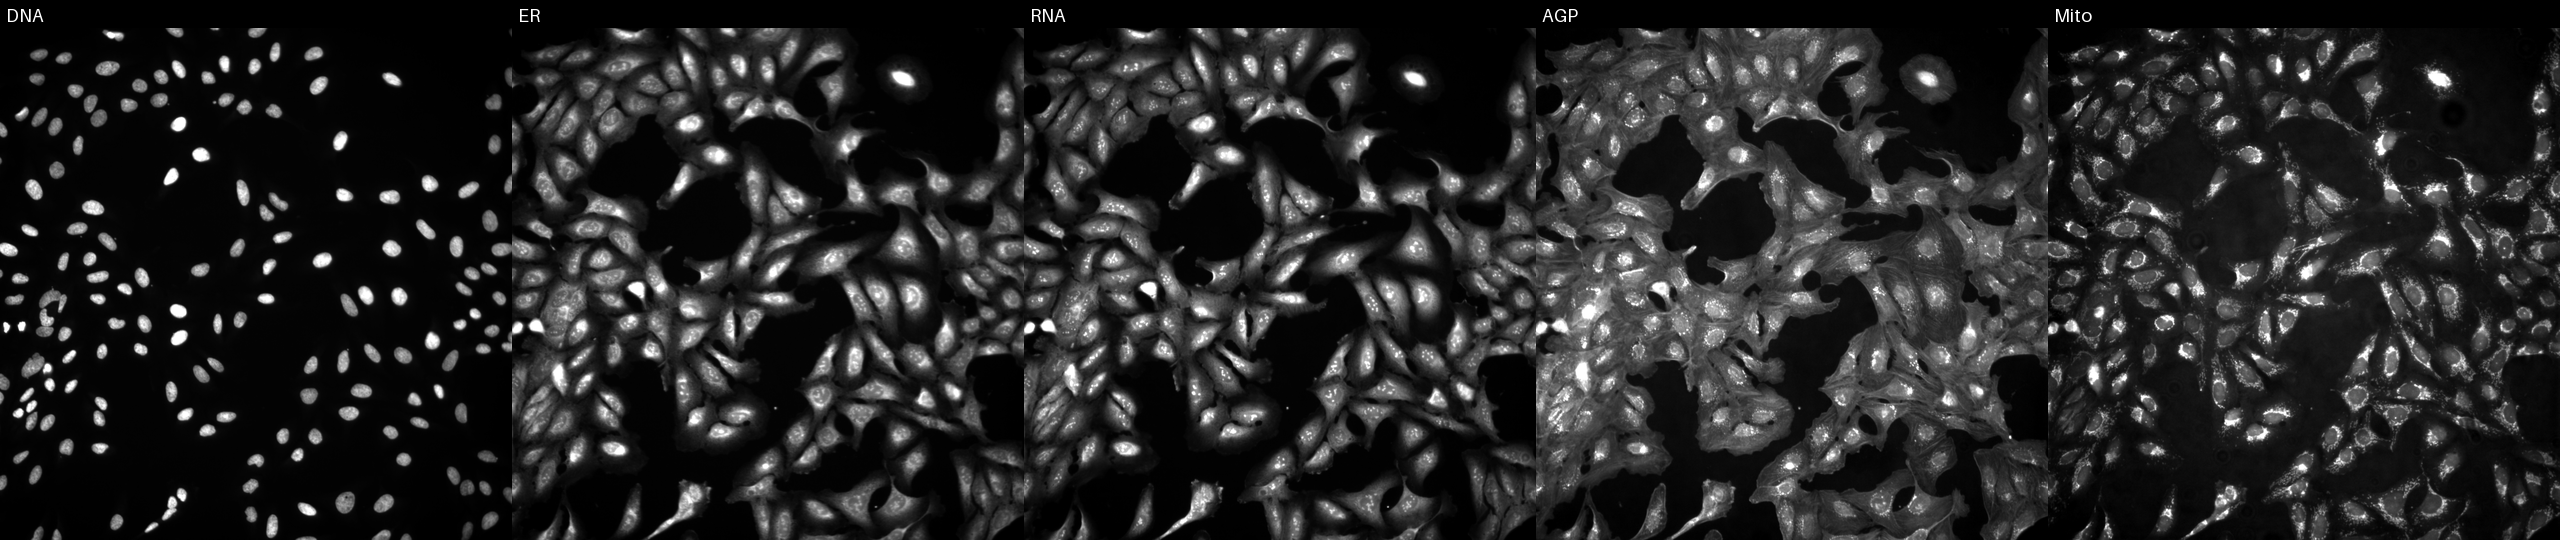
High-content fluorescence microscopy (Cell Painting). Cell line: U2OS. Perturbation: untreated (empty-well control) (JUMP id JCP2022_999999). Channels (left→right): DNA (nuclei); ER (endoplasmic reticulum); RNA (nucleoli and cytoplasmic RNA); AGP (actin cytoskeleton, Golgi, and plasma membrane); Mito (mitochondria).